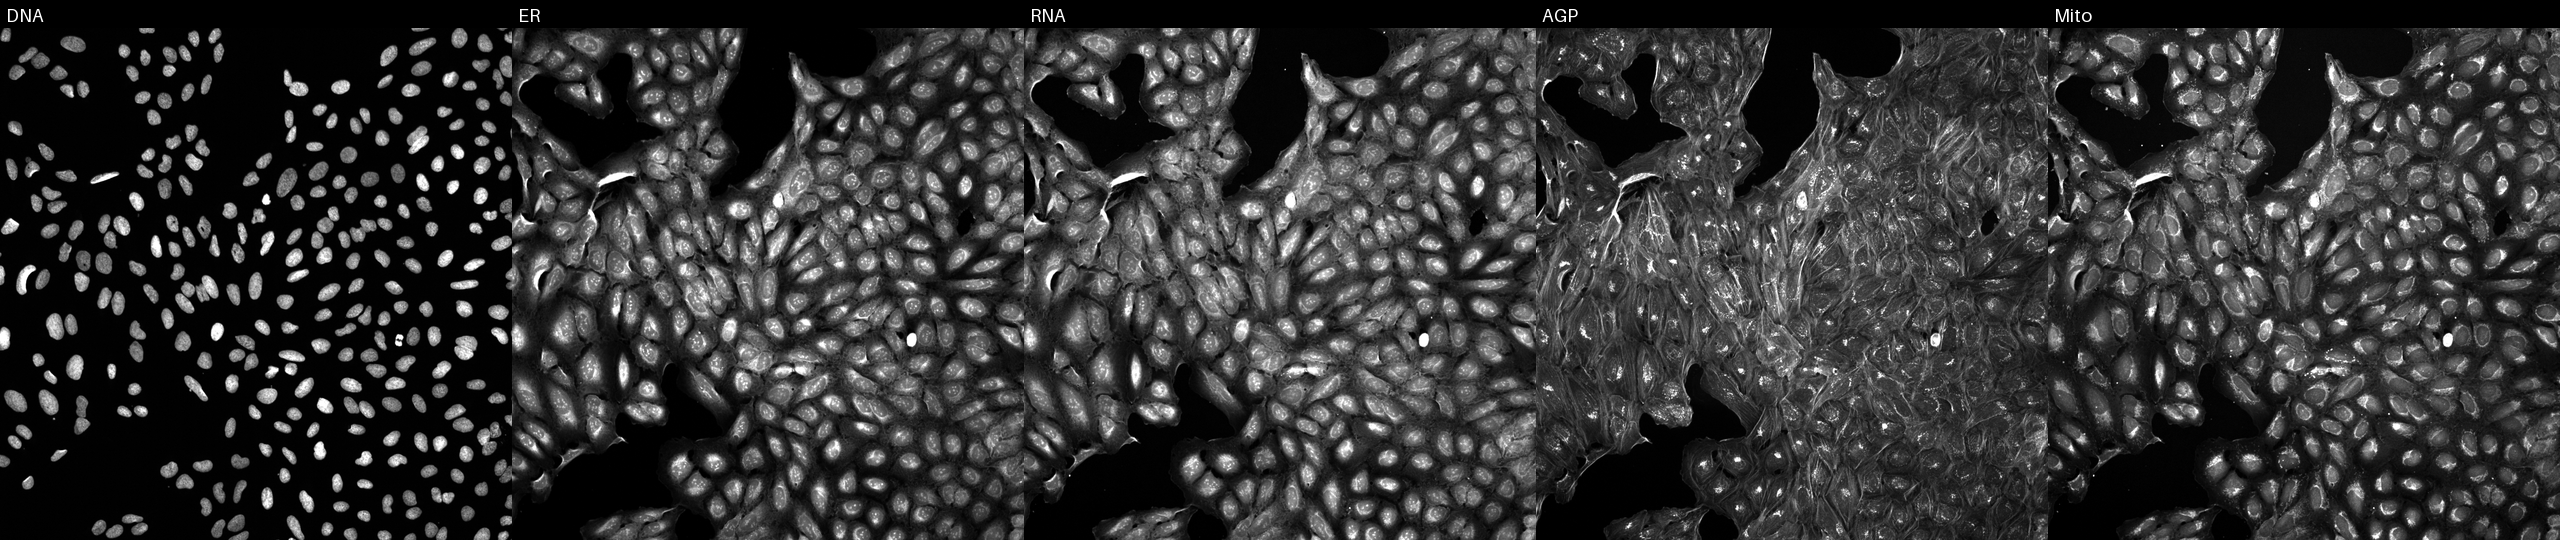
U2OS cells, Cell Painting assay, perturbed with a small-molecule compound (InChIKey IFVZTEACCXDDQM-UHFFFAOYSA-N). From left to right: Hoechst 33342, concanavalin A, SYTO 14, phalloidin and WGA, MitoTracker. Each panel is percentile-stretched 16-bit fluorescence. Source 5, plate APTJUM106, well E11.